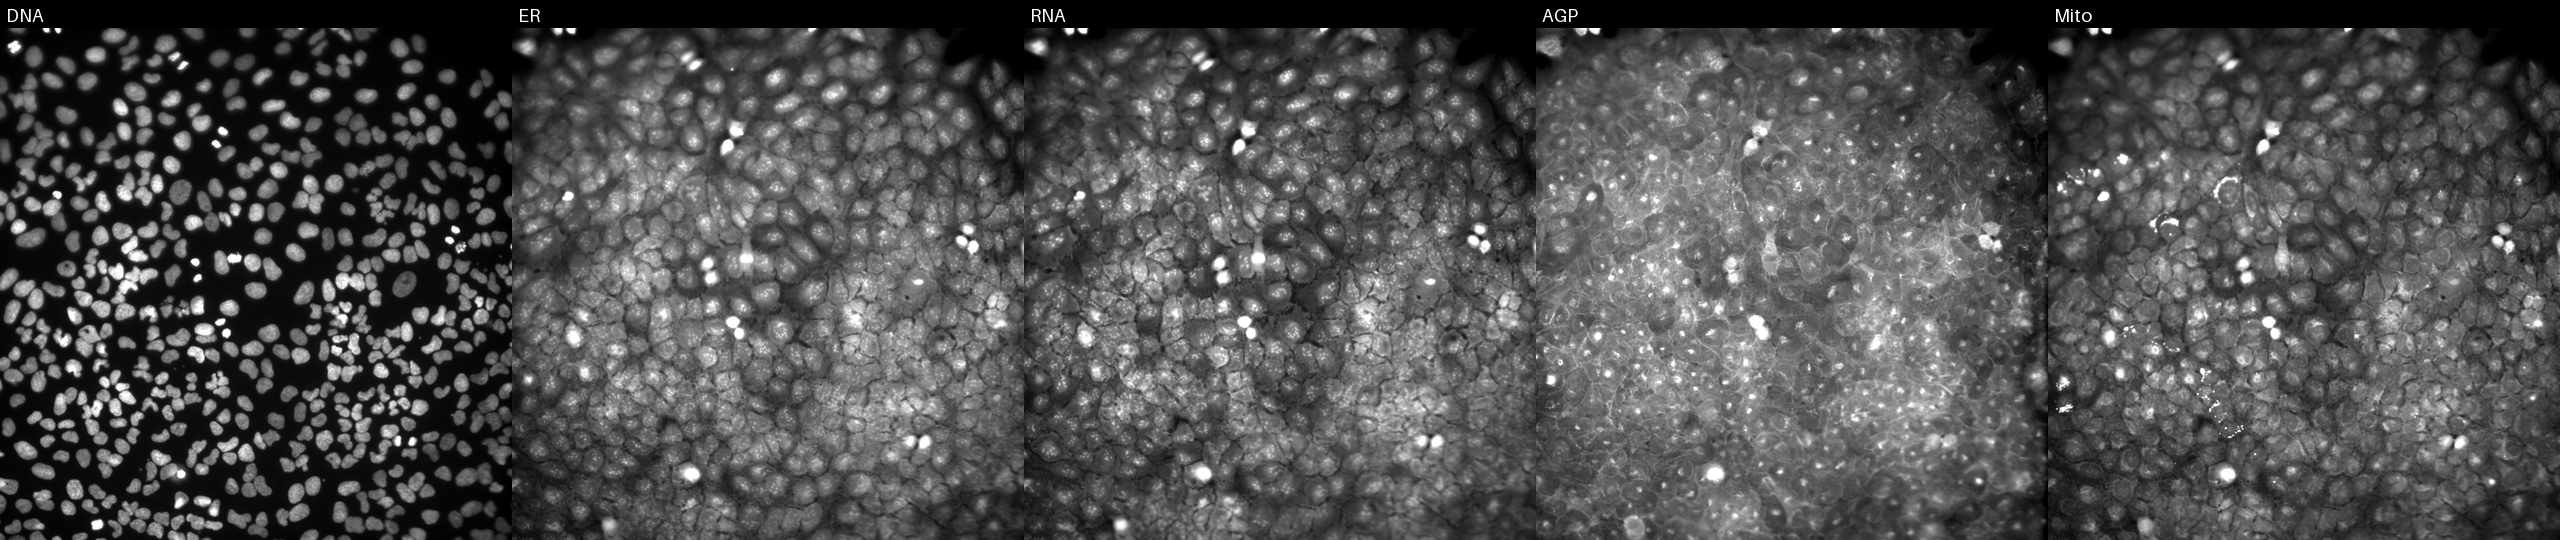
Panels show, left to right, DNA (nuclei); ER (endoplasmic reticulum); RNA (nucleoli and cytoplasmic RNA); AGP (actin cytoskeleton, Golgi, and plasma membrane); Mito (mitochondria). U2OS osteosarcoma cells perturbed with a small-molecule compound (InChIKey KPVLEOSCPGDCDF-UHFFFAOYSA-N) [SMILES: COc1ccccc1NNC(=O)C(O)(c1ccccc1)c1ccccc1] (JUMP id JCP2022_046215). Cell Painting assay, JUMP-CP dataset.